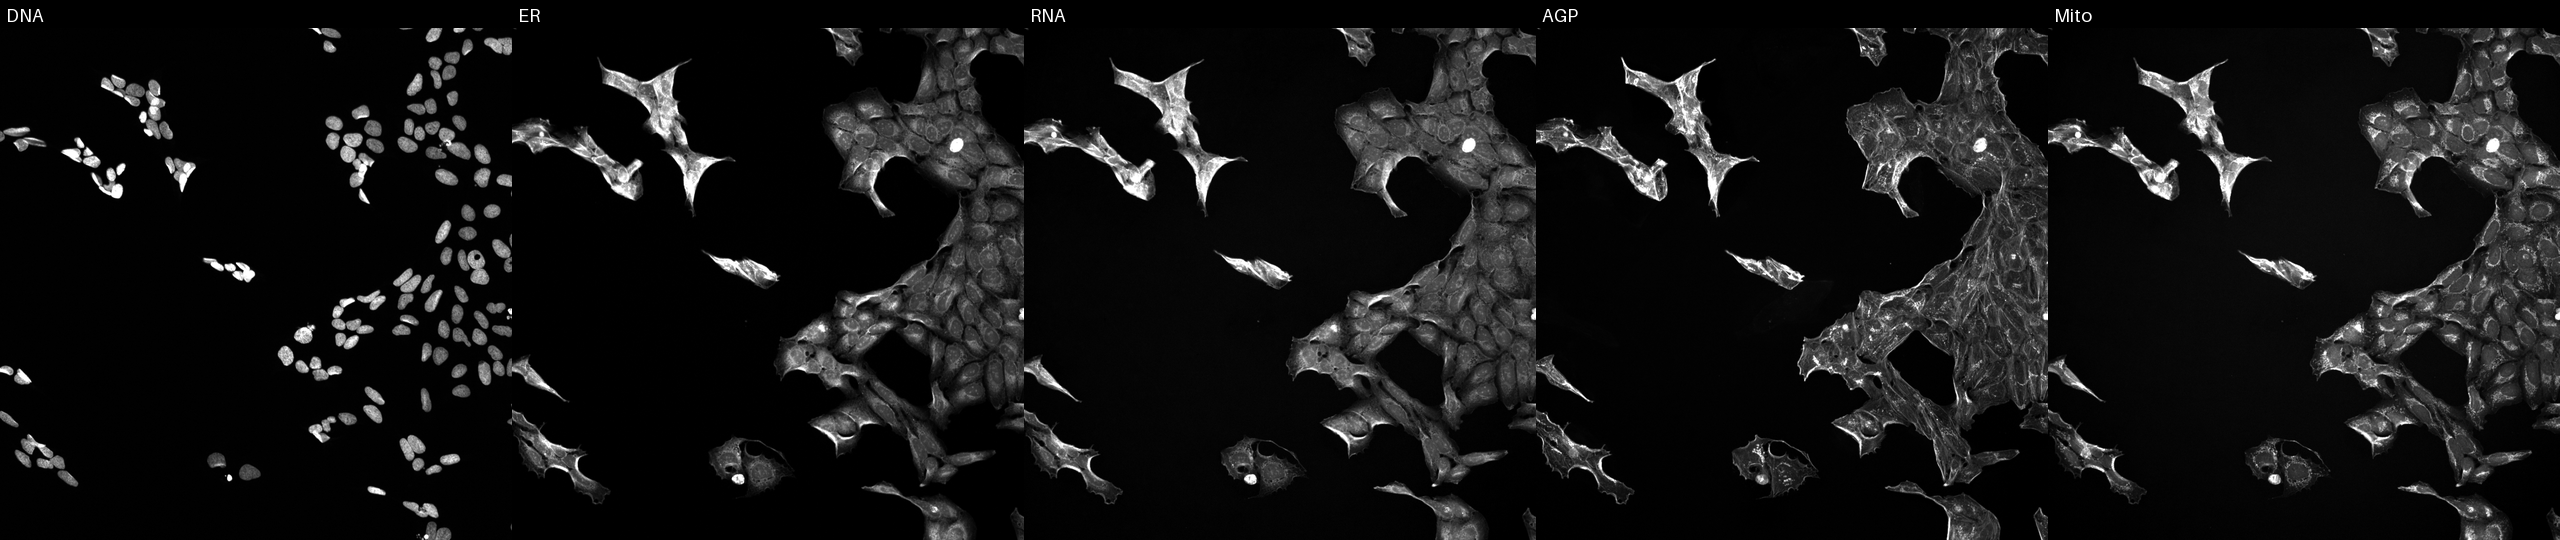
Channels (left→right): Hoechst 33342, concanavalin A, SYTO 14, phalloidin and WGA, MitoTracker. U2OS osteosarcoma cells treated with a small-molecule compound. Cell Painting assay, JUMP-CP dataset.